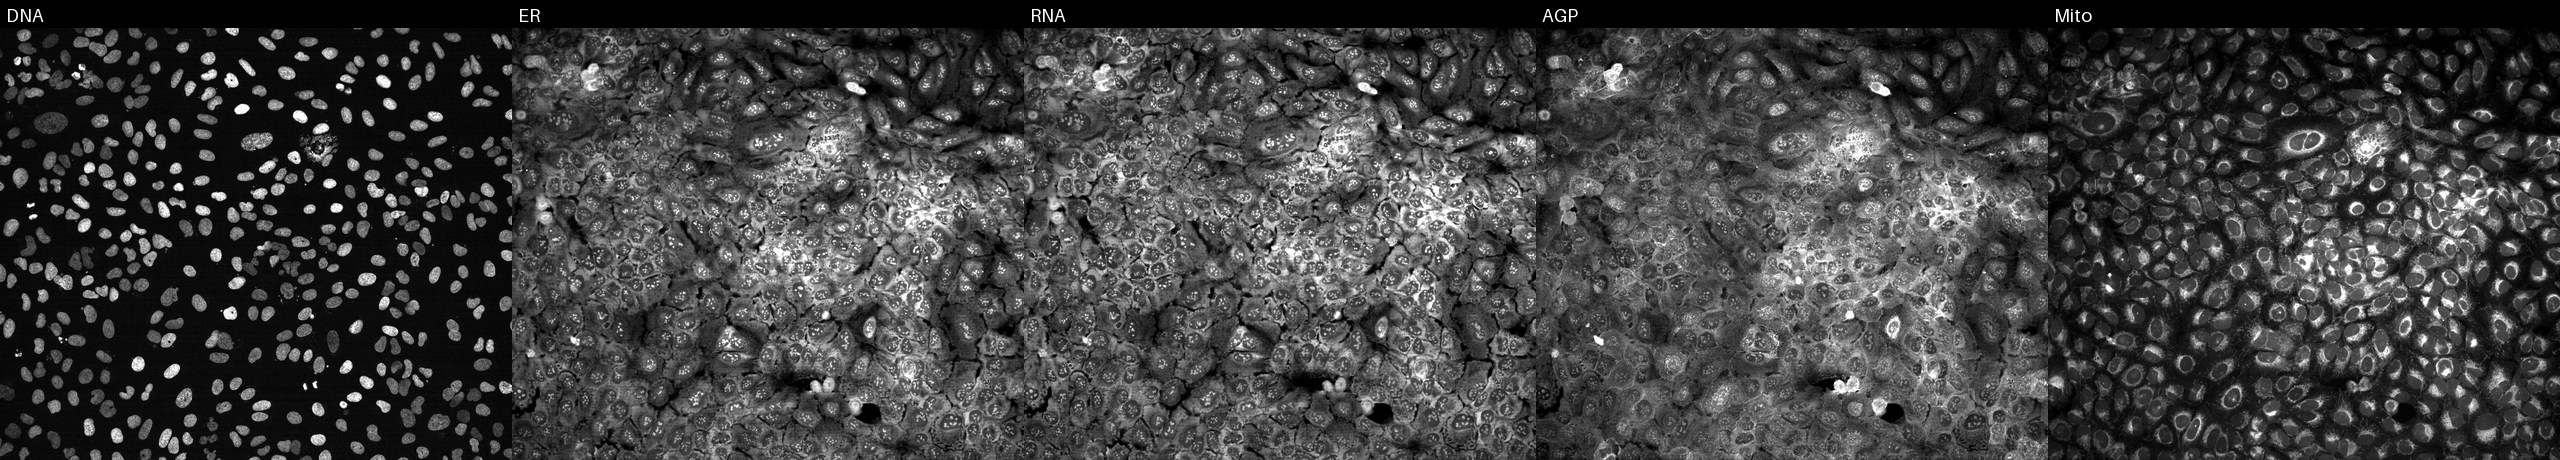
This image strip shows the five Cell Painting channels for a single field of U2OS cells with ABHD17C knocked out by CRISPR. The five panels, left to right, show Hoechst 33342, concanavalin A, SYTO 14, phalloidin and WGA, MitoTracker.